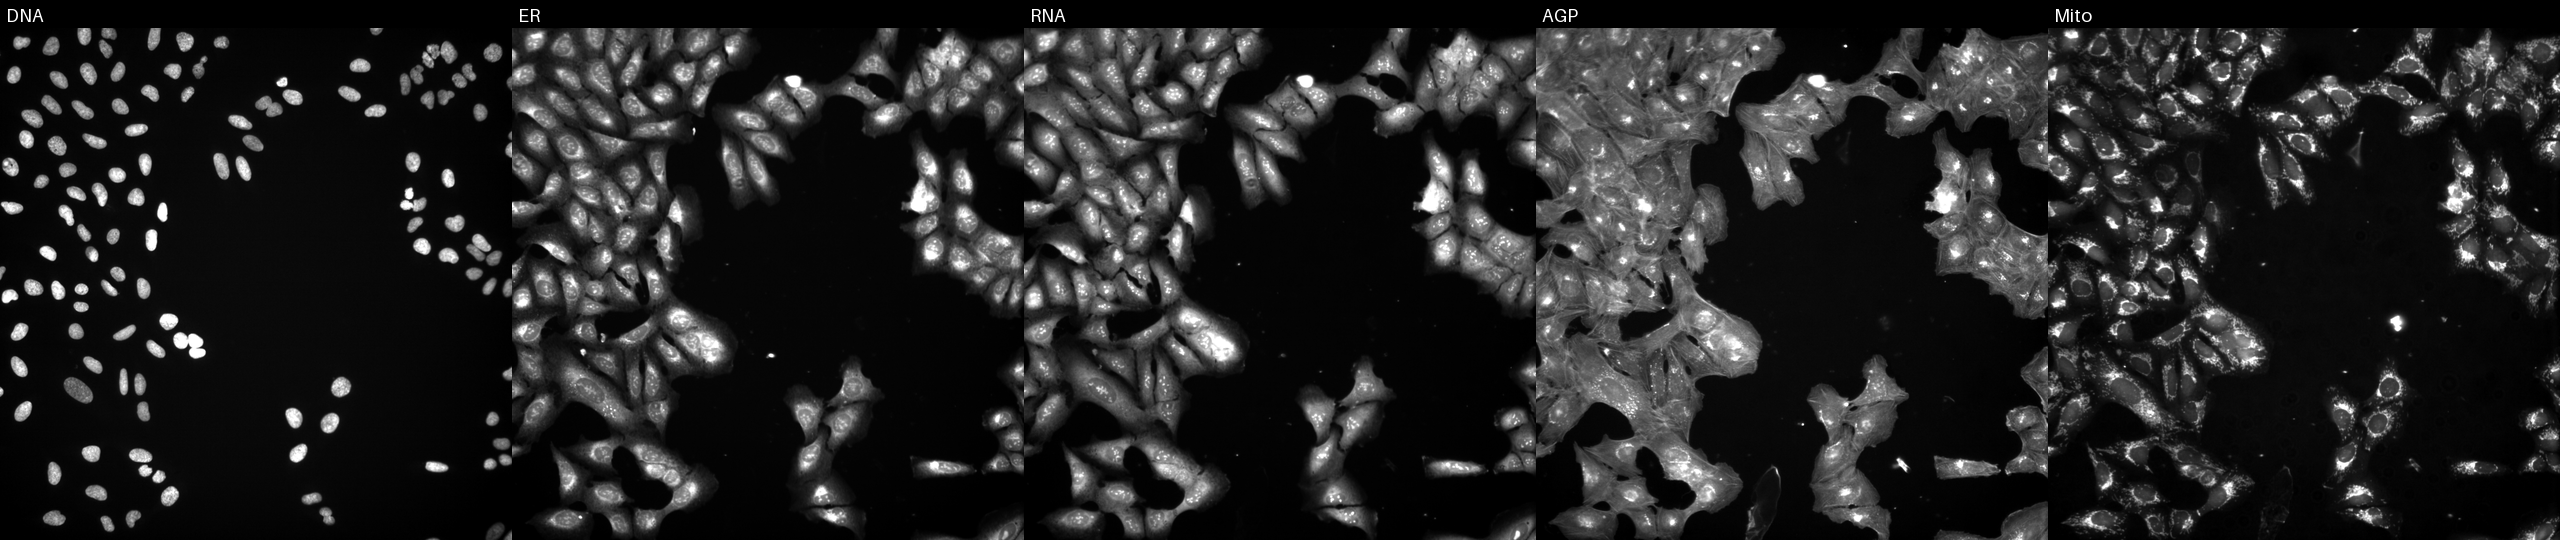
The five panels, left to right, show Hoechst 33342, concanavalin A, SYTO 14, phalloidin and WGA, MitoTracker. U2OS osteosarcoma cells exposed to a small-molecule compound (InChIKey PIOIWWZQQZQVMD-UHFFFAOYSA-N) [SMILES: COc1cccc(OC)c1C(=O)Nc1ccc(S(=O)(=O)N=c2cccc[nH]2)cc1]. Cell Painting assay, JUMP-CP dataset.